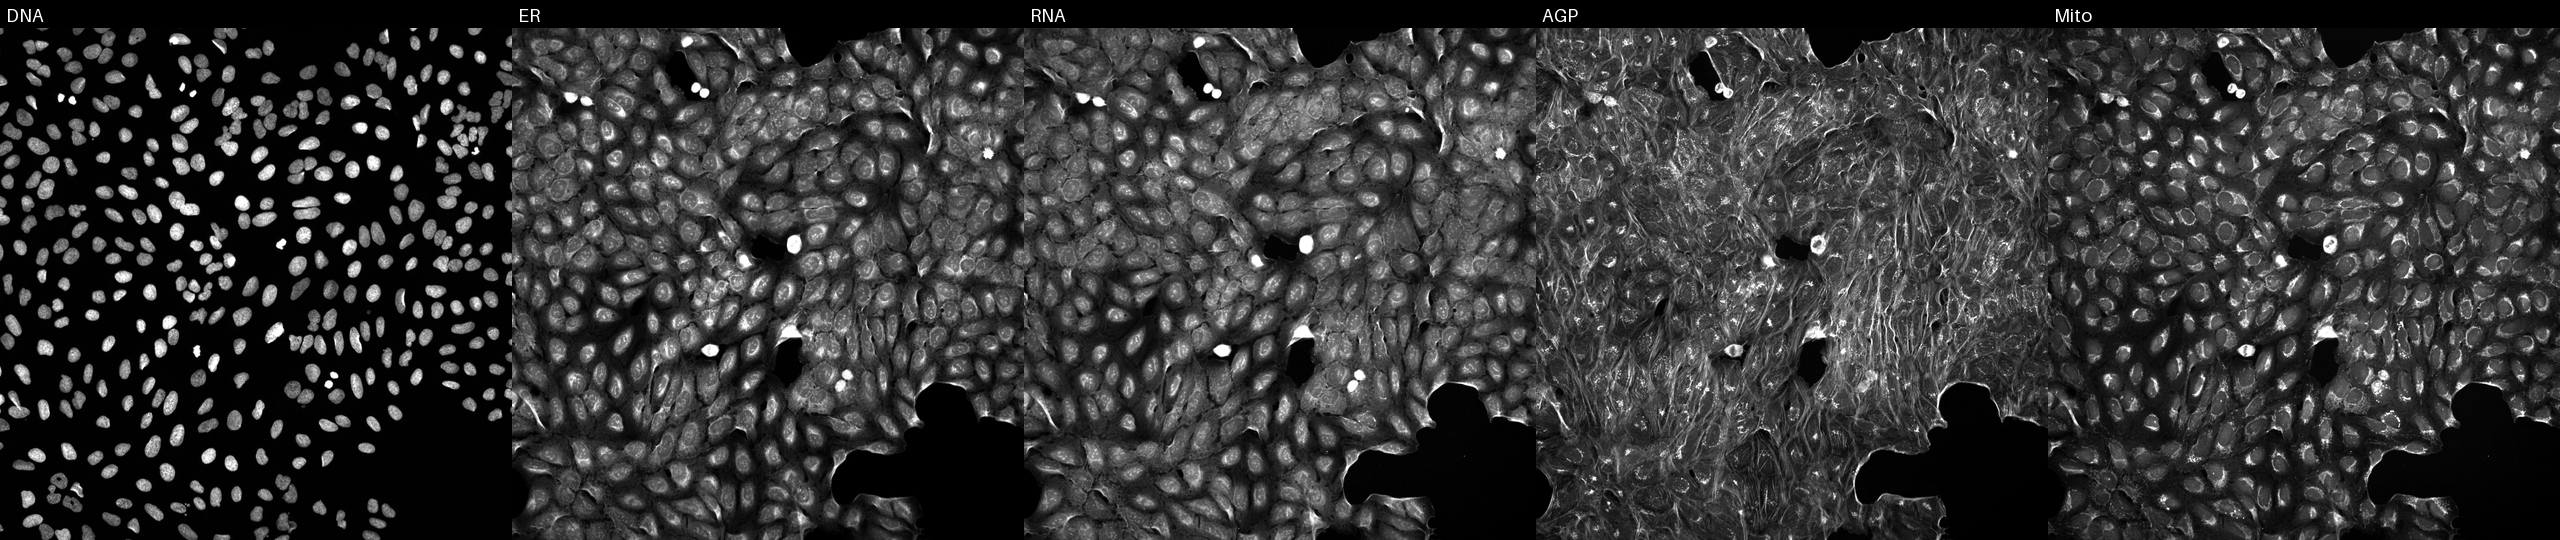
Channels (left→right): Hoechst 33342, concanavalin A, SYTO 14, phalloidin and WGA, MitoTracker. U2OS osteosarcoma cells treated with a small-molecule compound (InChIKey KJWGEXJCWCYEMI-UHFFFAOYSA-N) (JUMP id JCP2022_045105). Cell Painting assay, JUMP-CP dataset. Source 5, plate ACPJUM012, well O14.